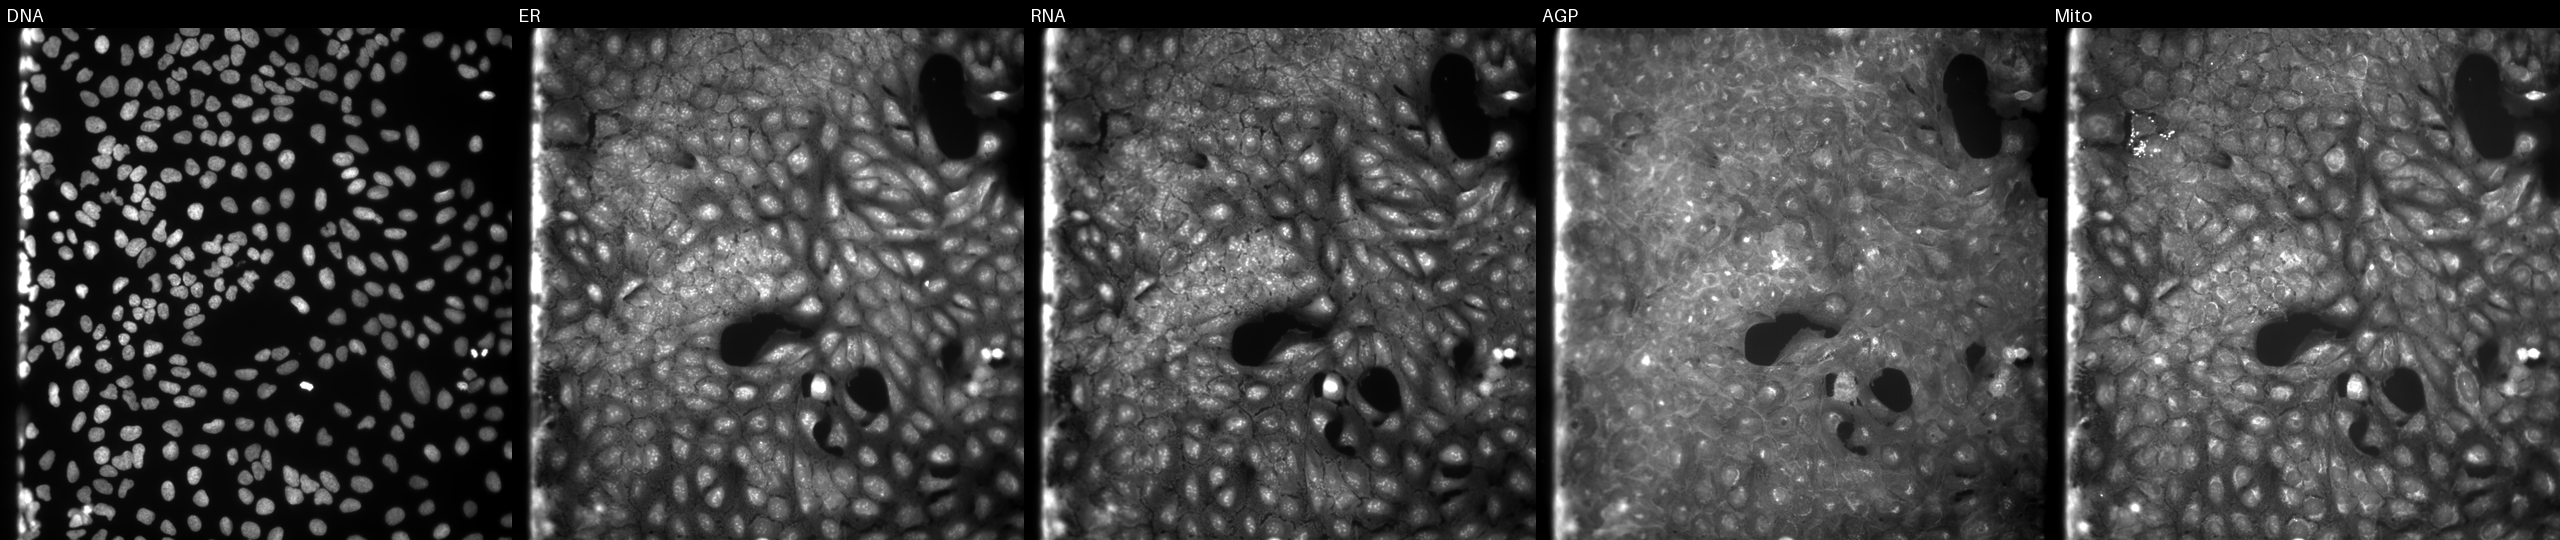
Five-channel Cell Painting image of U2OS cells exposed to DMSO alone as a negative control (JUMP id JCP2022_033924). From left to right: DNA, ER, RNA, AGP, and Mito.